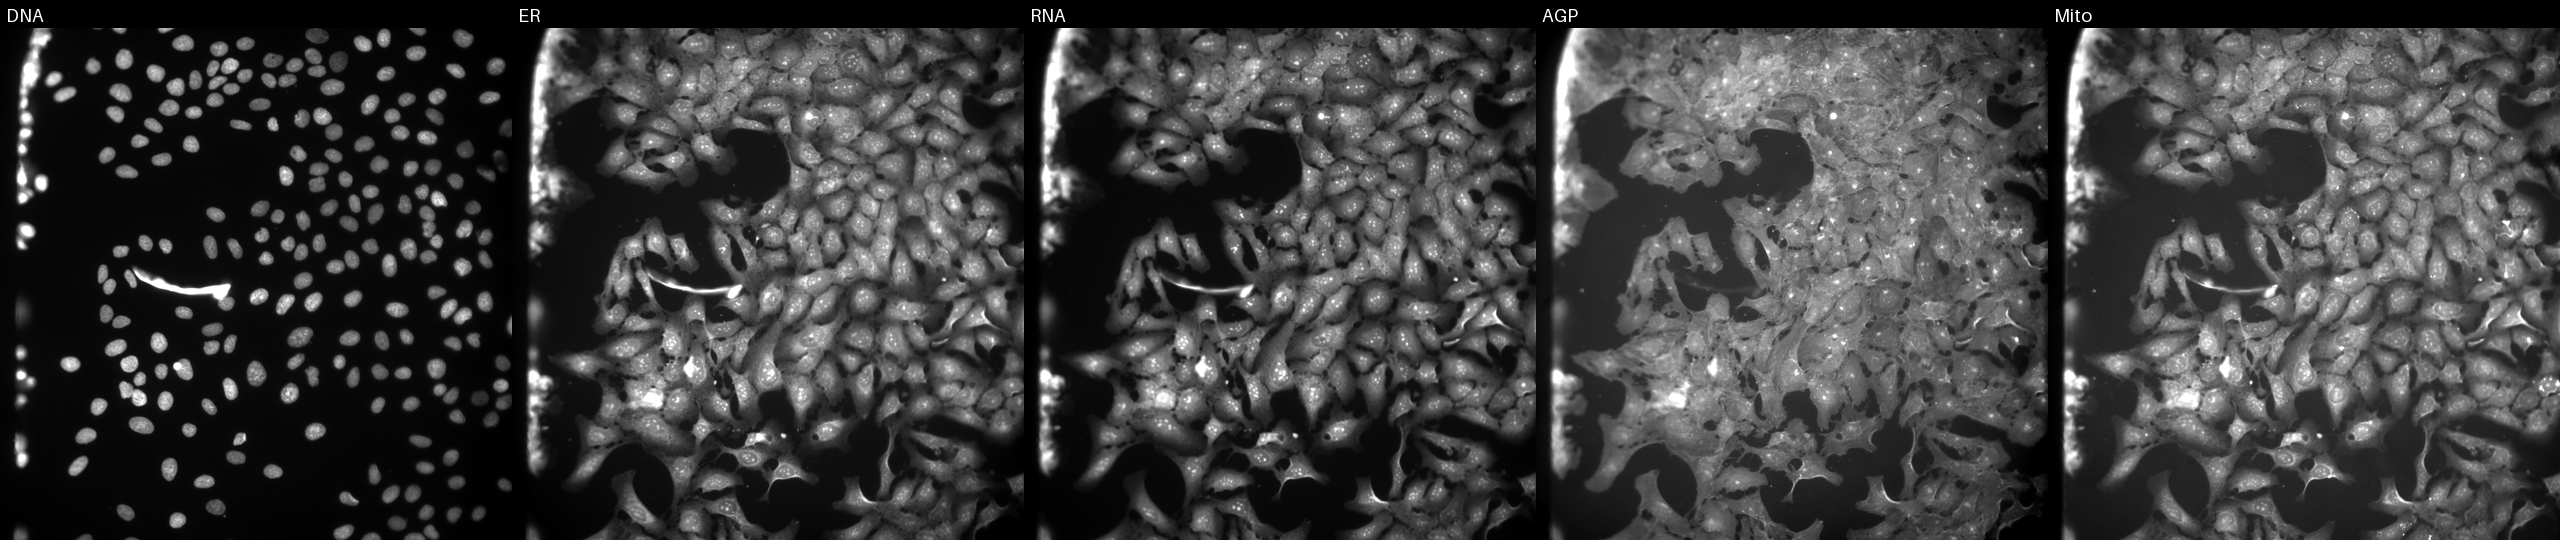
This image strip shows the five Cell Painting channels for a single field of U2OS cells exposed to the positive-control compound FK-866 (JUMP id JCP2022_046054). The five panels, left to right, show DNA, ER, RNA, AGP, and Mito.